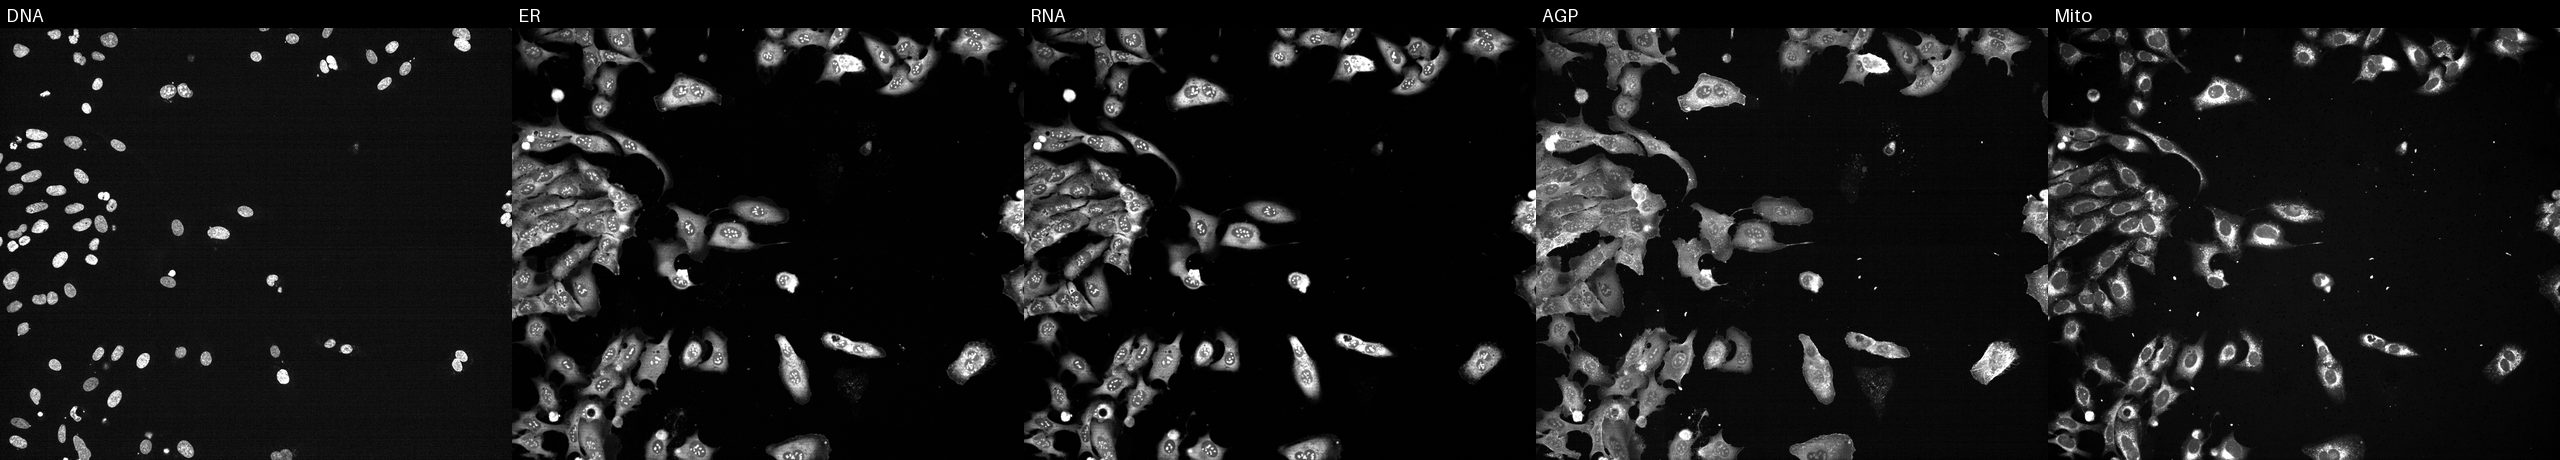
Five-channel Cell Painting image of U2OS cells CRISPR-edited to disrupt PSMC6 (JUMP id JCP2022_805630). Channels (left→right): Hoechst 33342, concanavalin A, SYTO 14, phalloidin and WGA, MitoTracker.